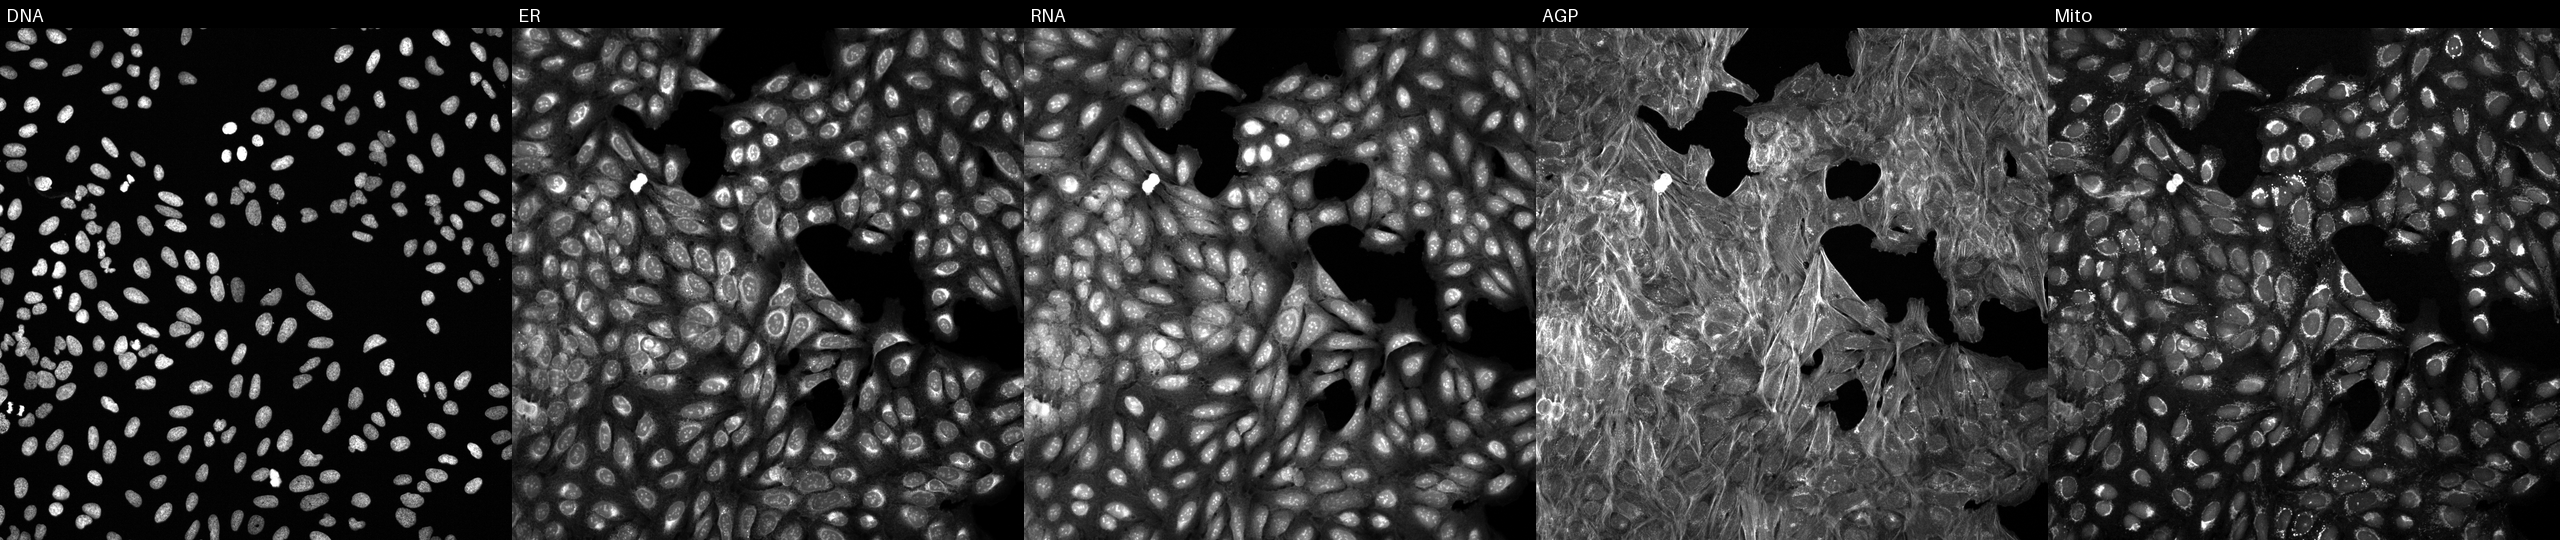
Five-channel Cell Painting image of U2OS cells perturbed with a small-molecule compound (InChIKey ZQPXNYLXYNRFNP-UHFFFAOYSA-N). Channels (left→right): DNA, ER, RNA, AGP, and Mito.